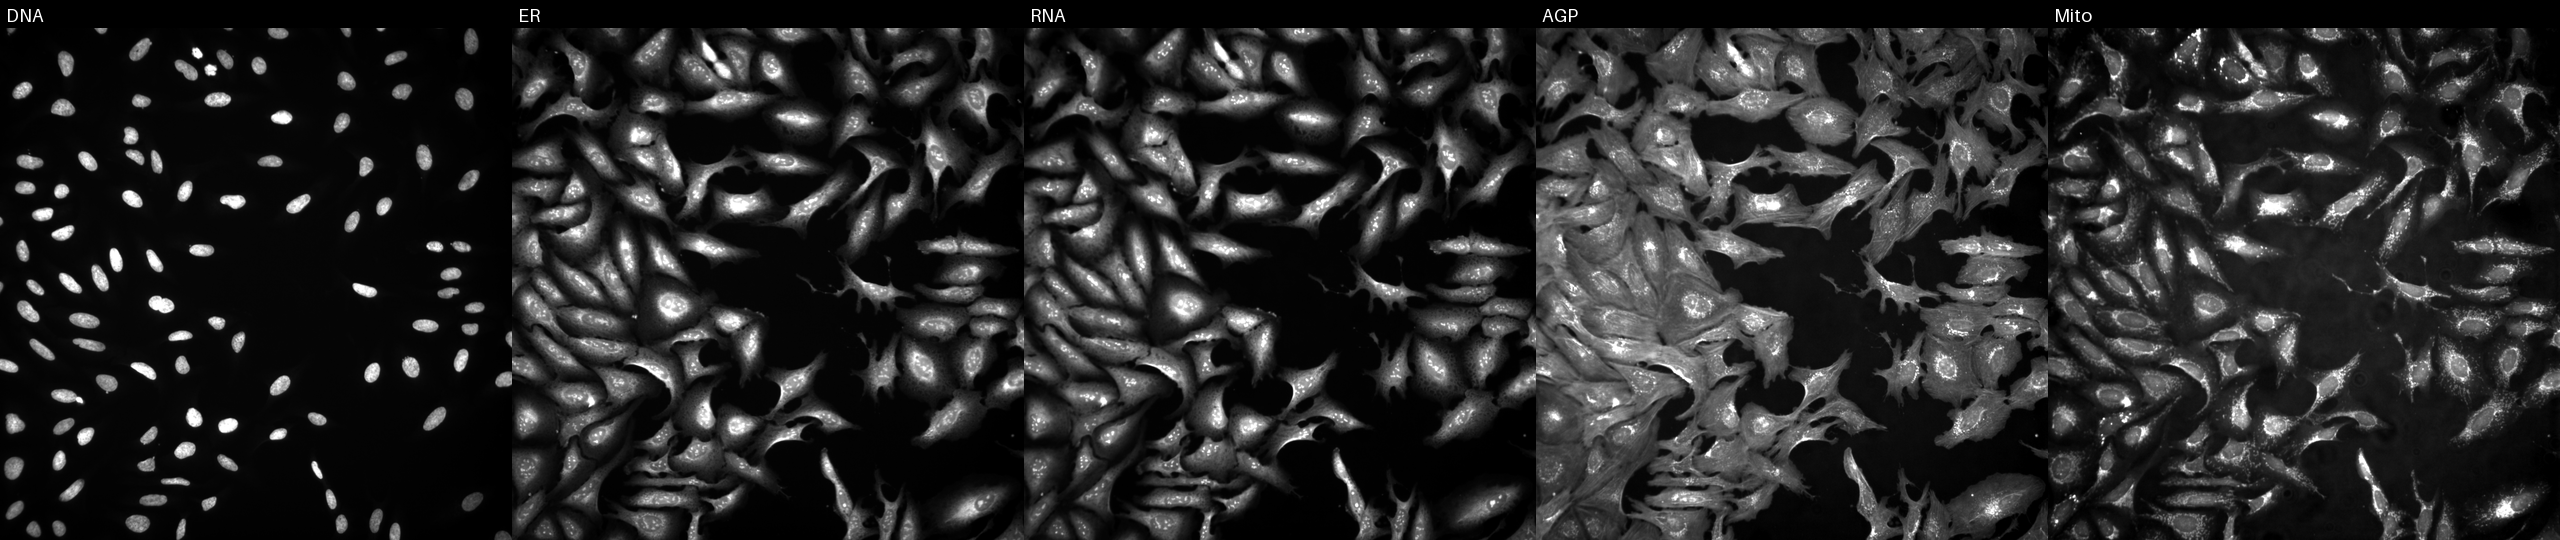
U2OS cells, Cell Painting assay, transduced with an ORF construct for DDR2 (JUMP id JCP2022_913750). From left to right: DNA, ER, RNA, AGP, and Mito. Each panel is percentile-stretched 16-bit fluorescence. Source 4, plate BR00123945, well K16.